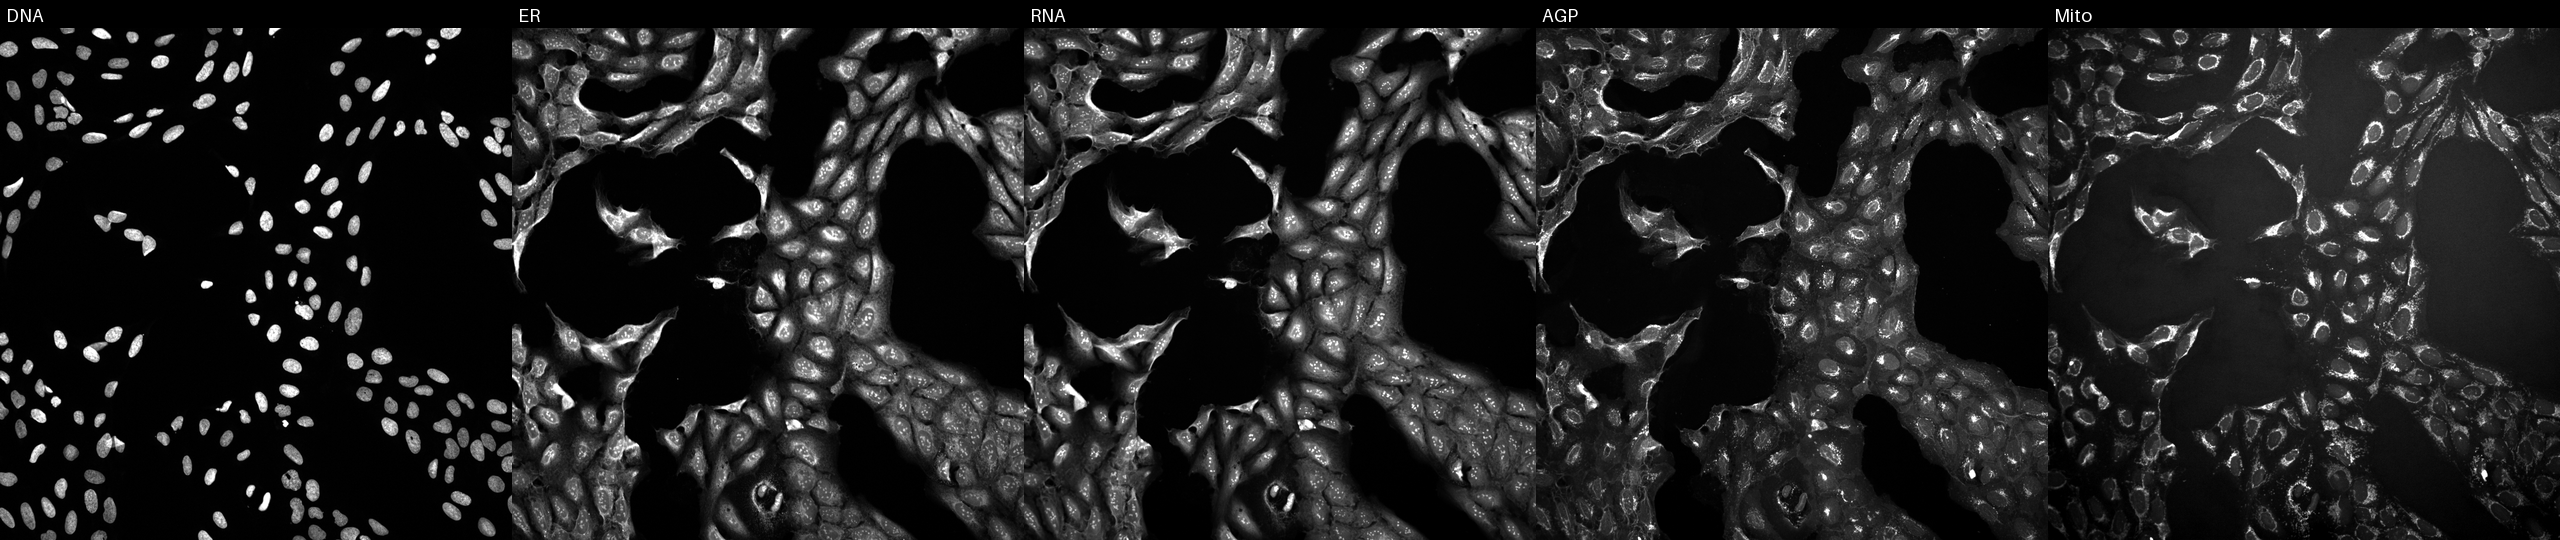
This image strip shows the five Cell Painting channels for a single field of U2OS cells exposed to a small-molecule compound (InChIKey UIEATEWHFDRYRU-UHFFFAOYSA-N) (JUMP id JCP2022_089383). From left to right: Hoechst 33342, concanavalin A, SYTO 14, phalloidin and WGA, MitoTracker.